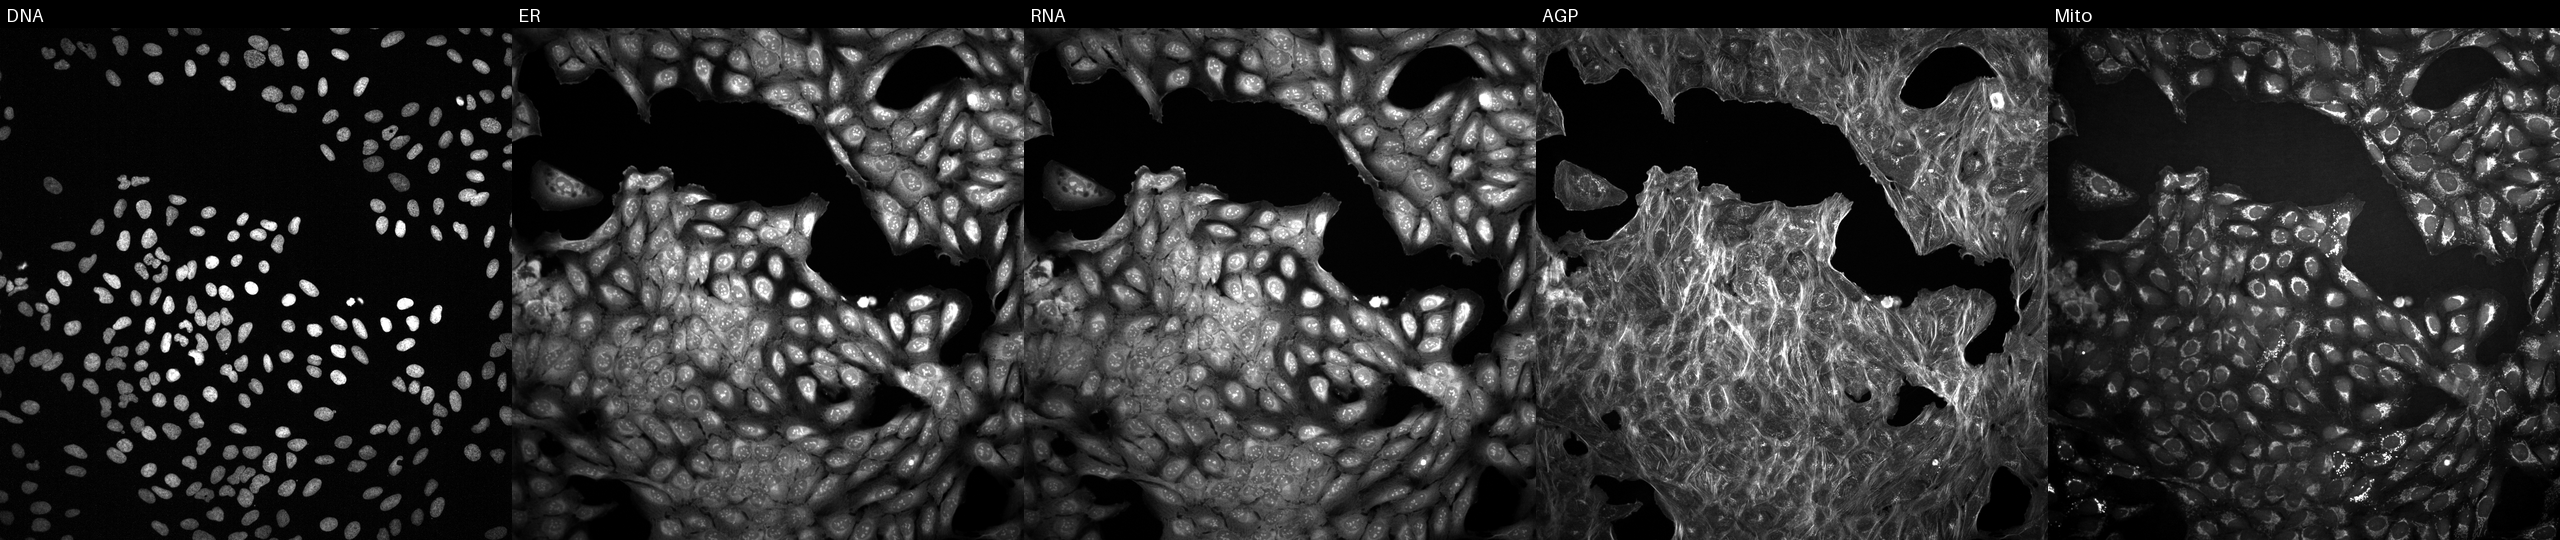
From left to right: Hoechst 33342, concanavalin A, SYTO 14, phalloidin and WGA, MitoTracker. U2OS osteosarcoma cells treated with a small-molecule compound (InChIKey CGLNAGNYUPXMKH-UHFFFAOYSA-N). Cell Painting assay, JUMP-CP dataset. Source 2, plate 1053601763, well I03.